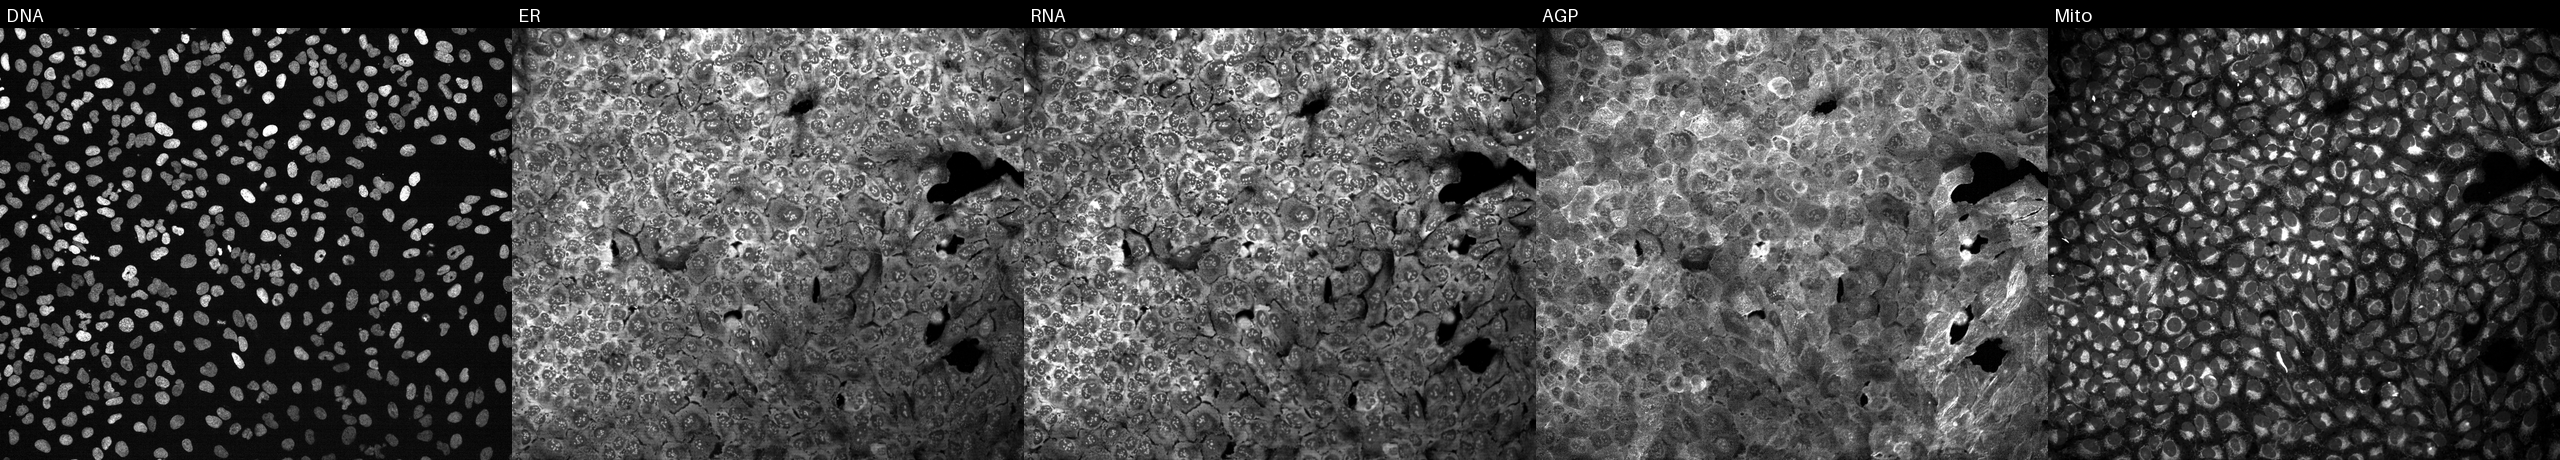
JUMP Cell Painting — CRISPR plate. U2OS cells CRISPR-edited to disrupt MRE11A (JUMP id JCP2022_804265). Panels show, left to right, DNA (nuclei); ER (endoplasmic reticulum); RNA (nucleoli and cytoplasmic RNA); AGP (actin cytoskeleton, Golgi, and plasma membrane); Mito (mitochondria).